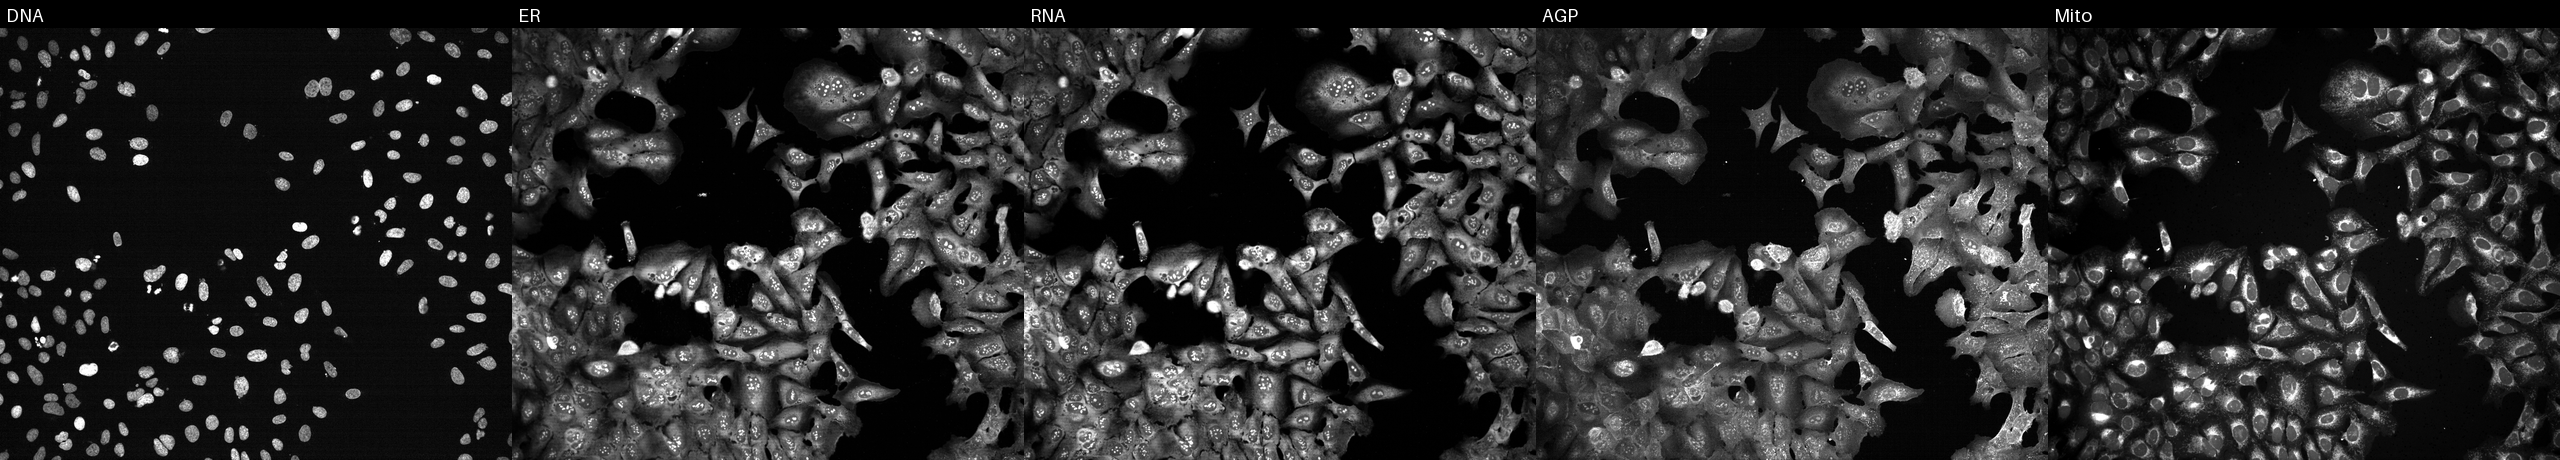
Channels (left→right): DNA, ER, RNA, AGP, and Mito. U2OS osteosarcoma cells CRISPR-edited to disrupt ABCB1 (JUMP id JCP2022_800031). Cell Painting assay, JUMP-CP dataset.